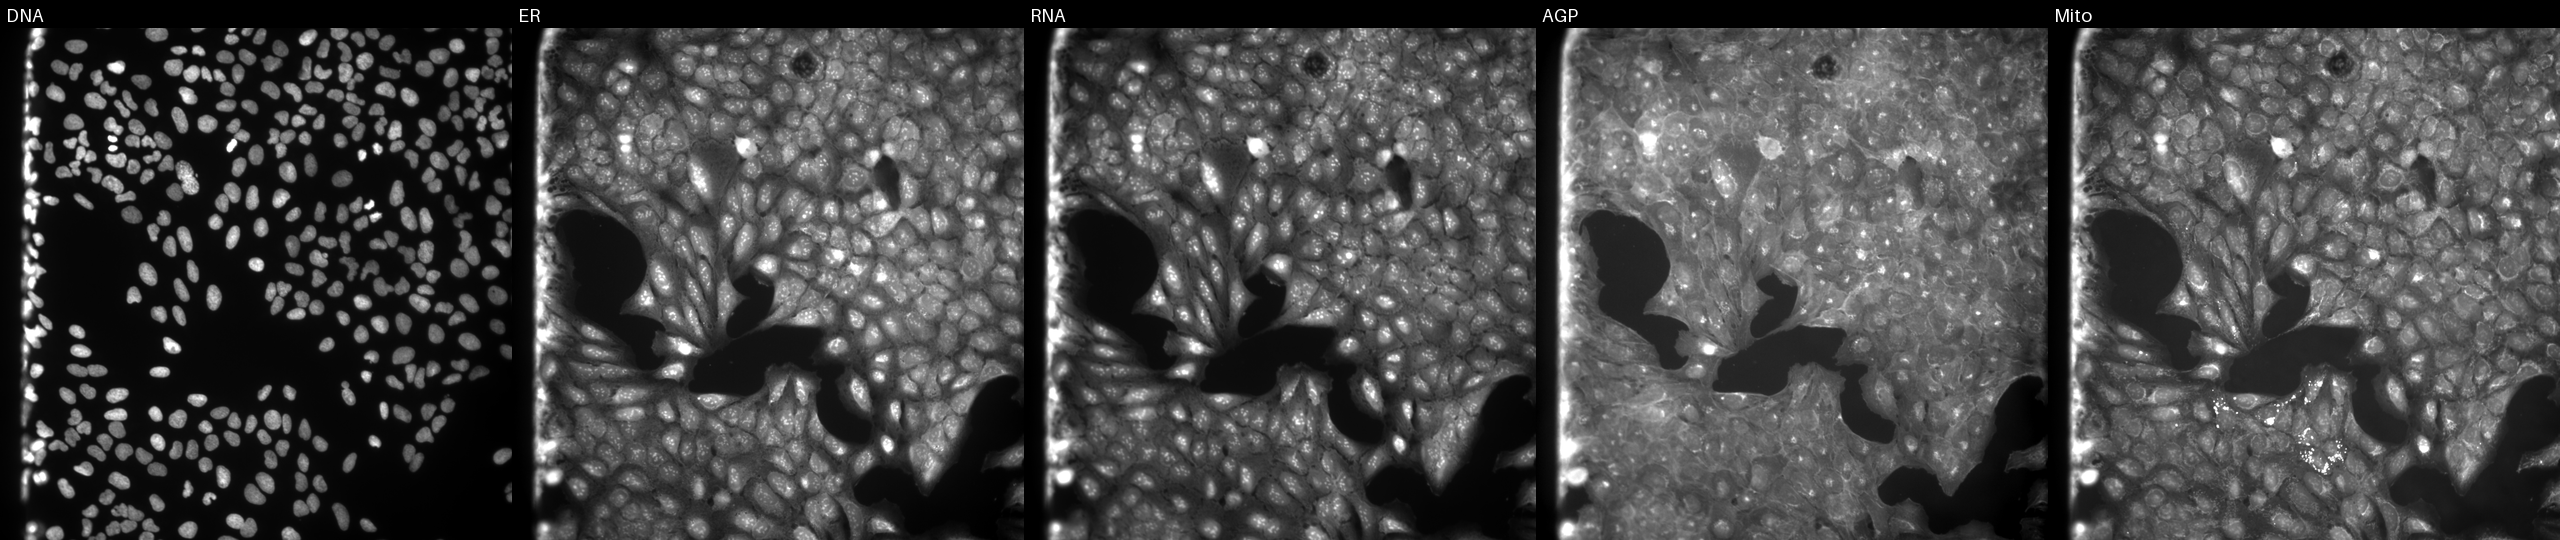
U2OS cells, Cell Painting assay, treated with a small-molecule compound (InChIKey QWPUNBPIUCTWSD-UHFFFAOYSA-N) (JUMP id JCP2022_076336). Channels (left→right): Hoechst 33342, concanavalin A, SYTO 14, phalloidin and WGA, MitoTracker. Each panel is percentile-stretched 16-bit fluorescence. Source 9, plate GR00003382, well K05.